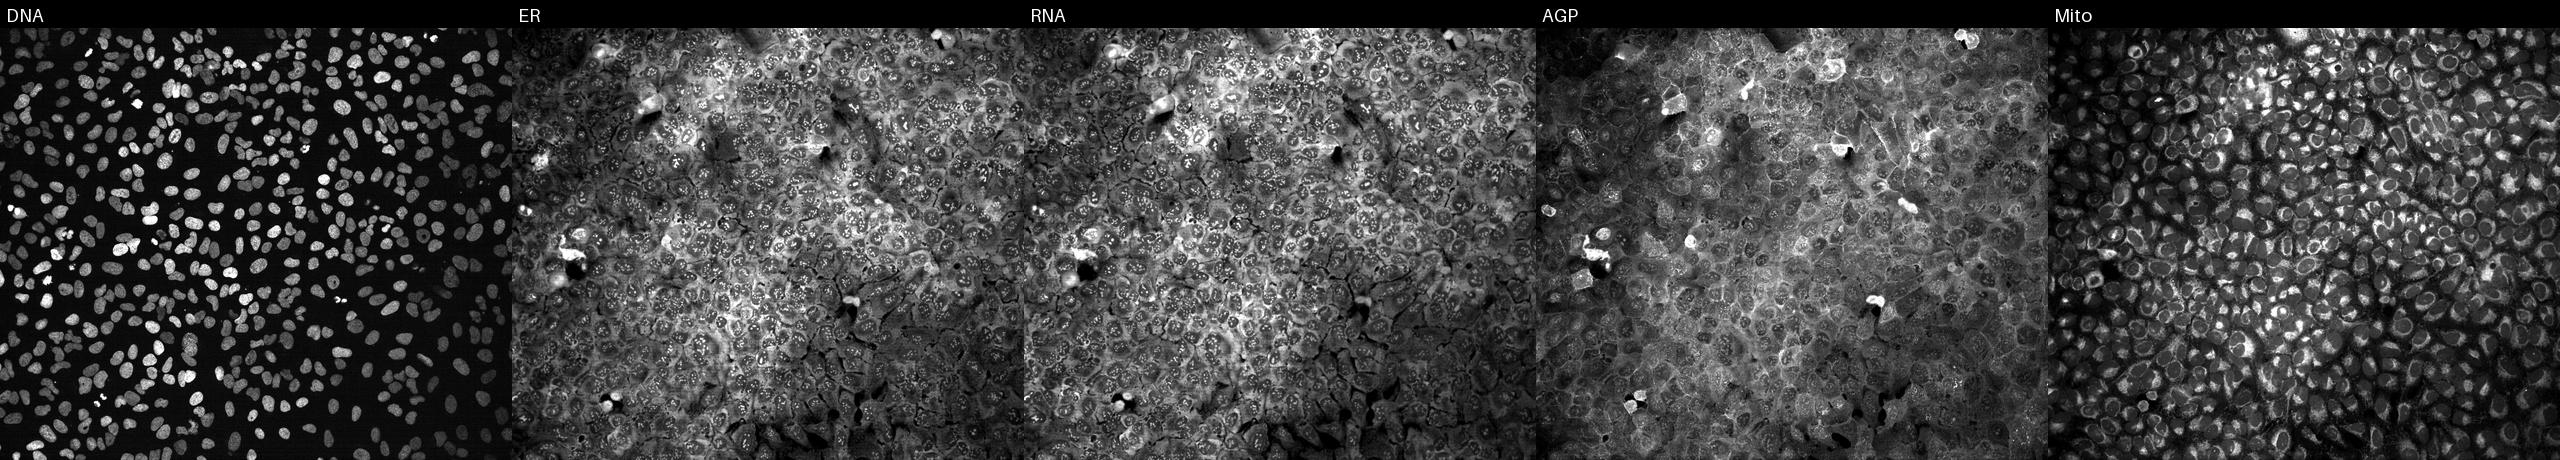
The five panels, left to right, show Hoechst 33342, concanavalin A, SYTO 14, phalloidin and WGA, MitoTracker. U2OS osteosarcoma cells with INHBC knocked out by CRISPR. Cell Painting assay, JUMP-CP dataset.